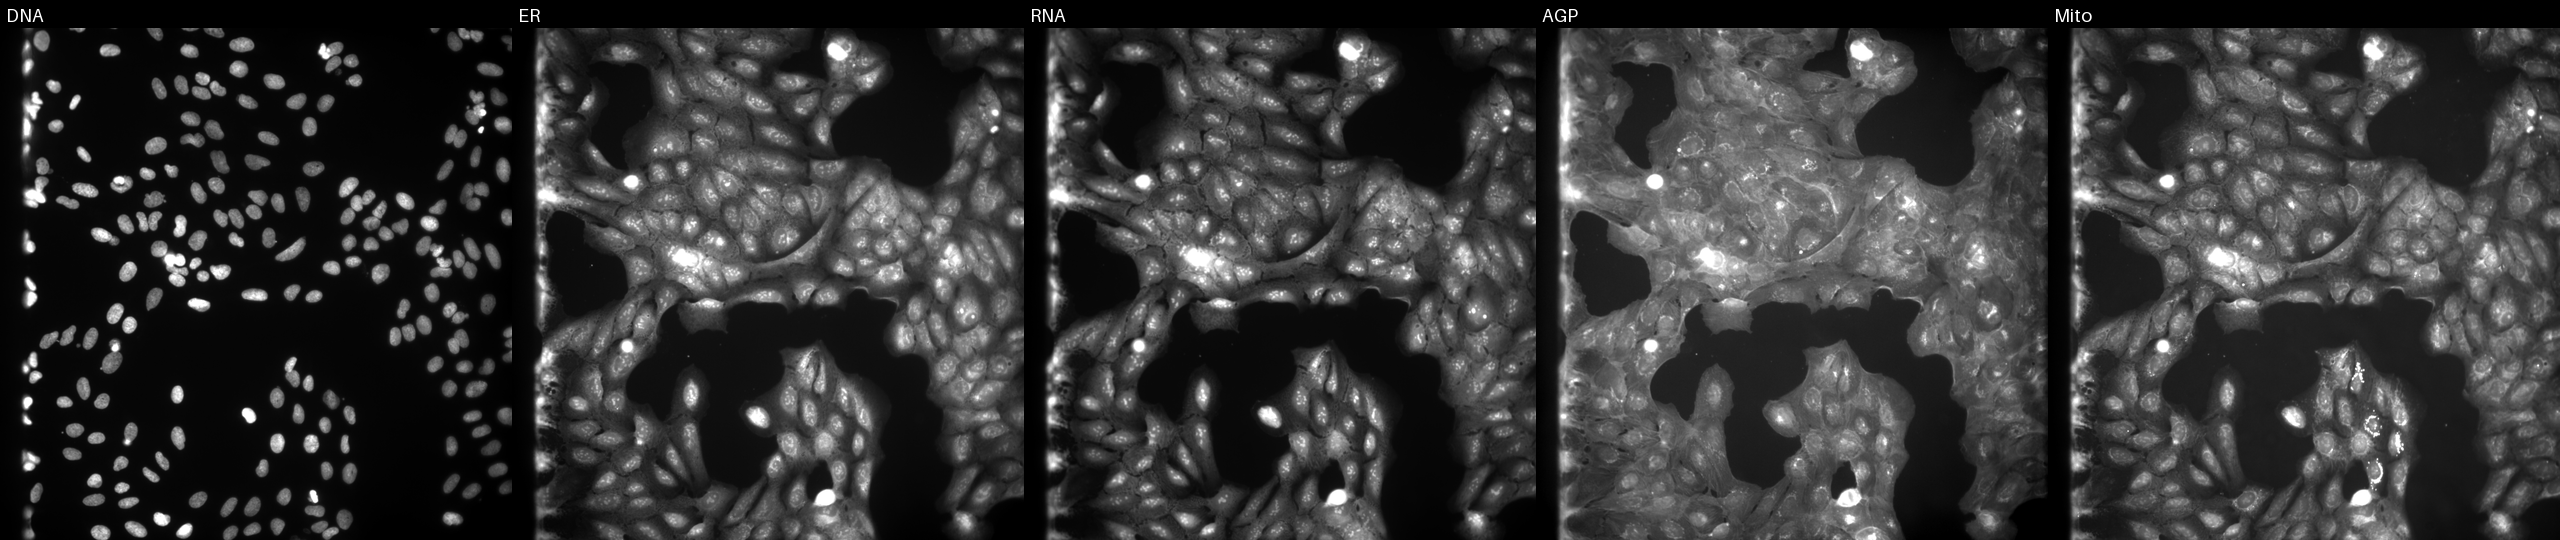
JUMP Cell Painting — COMPOUND plate. U2OS cells perturbed with a small-molecule compound (InChIKey NBPCFJQUQFKOHN-UHFFFAOYSA-N) [SMILES: COc1ccc(NCN2C(=O)c3ccccc3C2=O)cc1]. Channels (left→right): DNA, ER, RNA, AGP, and Mito. Source 9, plate GR00003381, well E06.